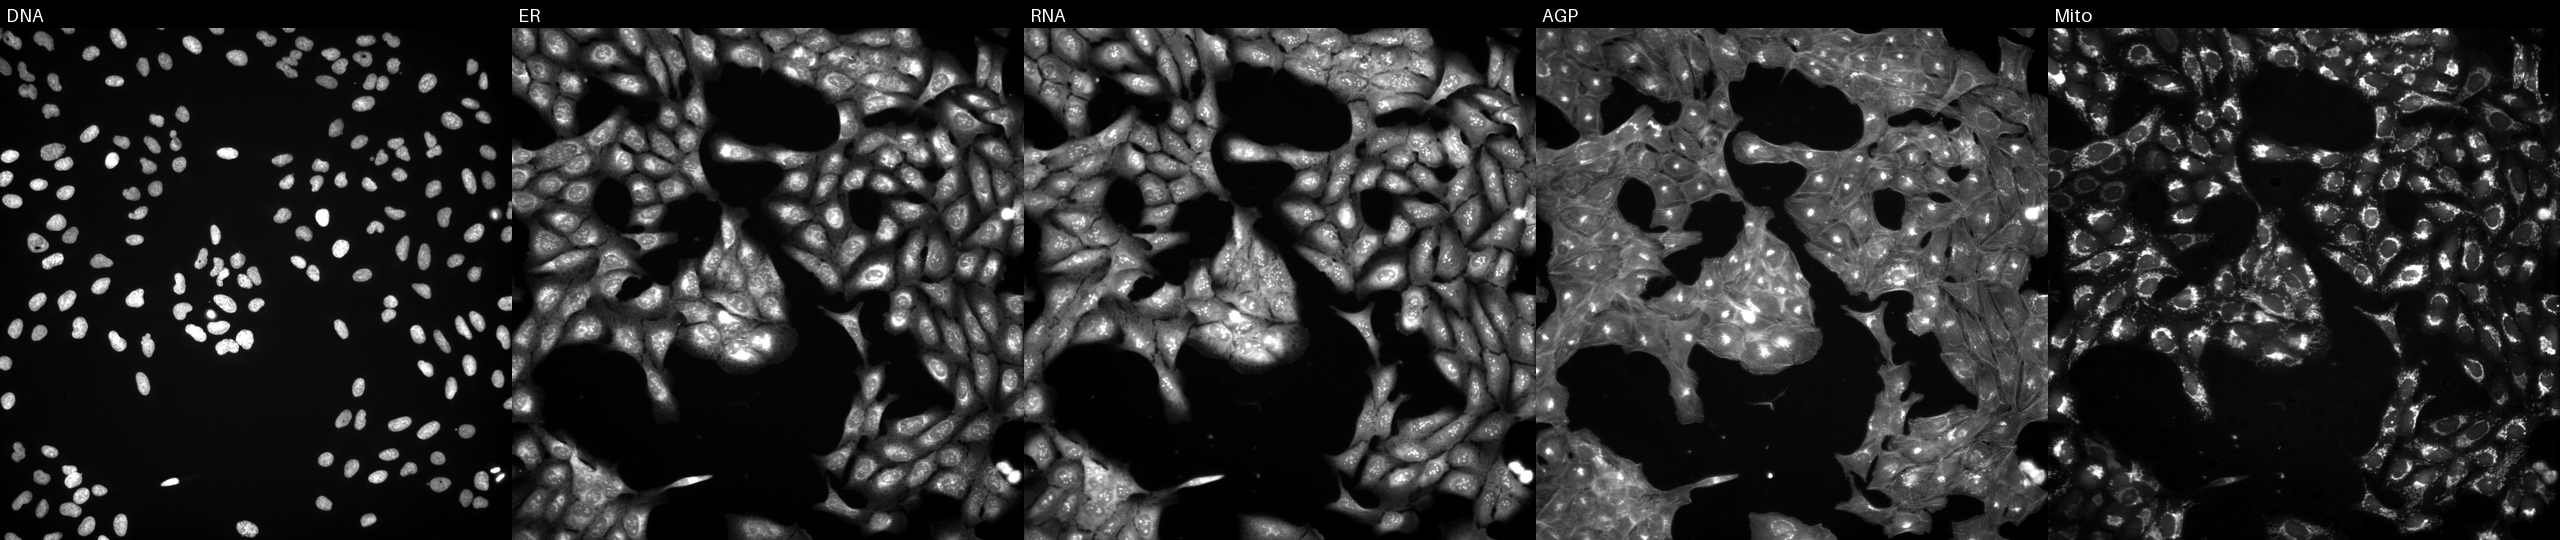
JUMP Cell Painting — COMPOUND plate. U2OS cells exposed to a small-molecule compound (InChIKey JSQKXEMSJFOMJM-UHFFFAOYSA-N) (JUMP id JCP2022_041903). The five panels, left to right, show Hoechst 33342, concanavalin A, SYTO 14, phalloidin and WGA, MitoTracker.